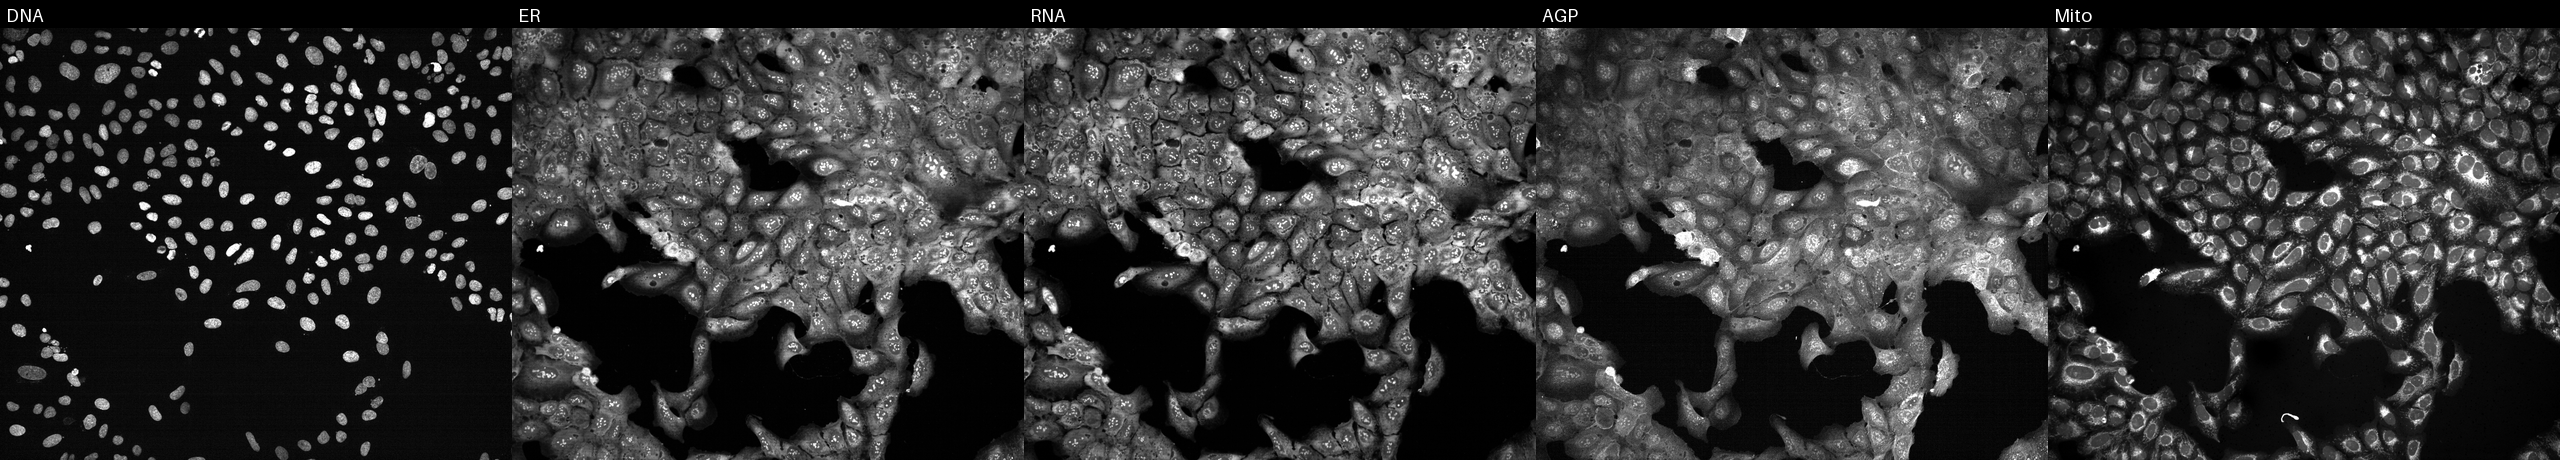
Panels show, left to right, DNA, ER, RNA, AGP, and Mito. U2OS osteosarcoma cells following CRISPR knockout of ACOX2 (JUMP id JCP2022_800126). Cell Painting assay, JUMP-CP dataset. Source 13, plate CP-CC9-R4-04, well P17.